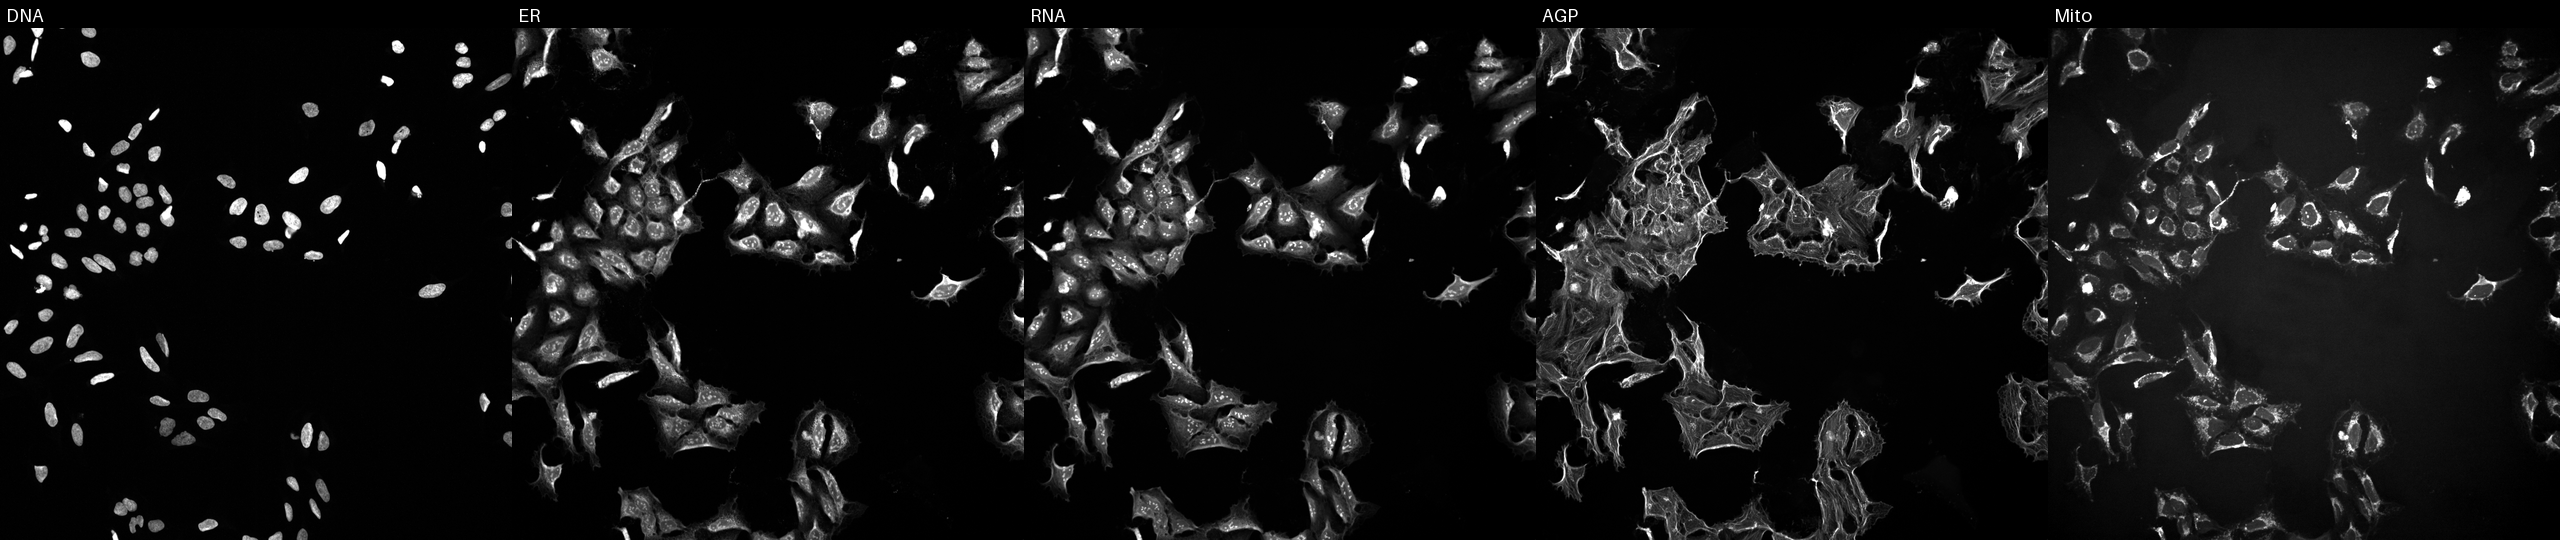
Channels (left→right): DNA, ER, RNA, AGP, and Mito. U2OS osteosarcoma cells exposed to a small-molecule compound (InChIKey GUUGZPSUOTWOMD-UHFFFAOYSA-N) (JUMP id JCP2022_027911). Cell Painting assay, JUMP-CP dataset.